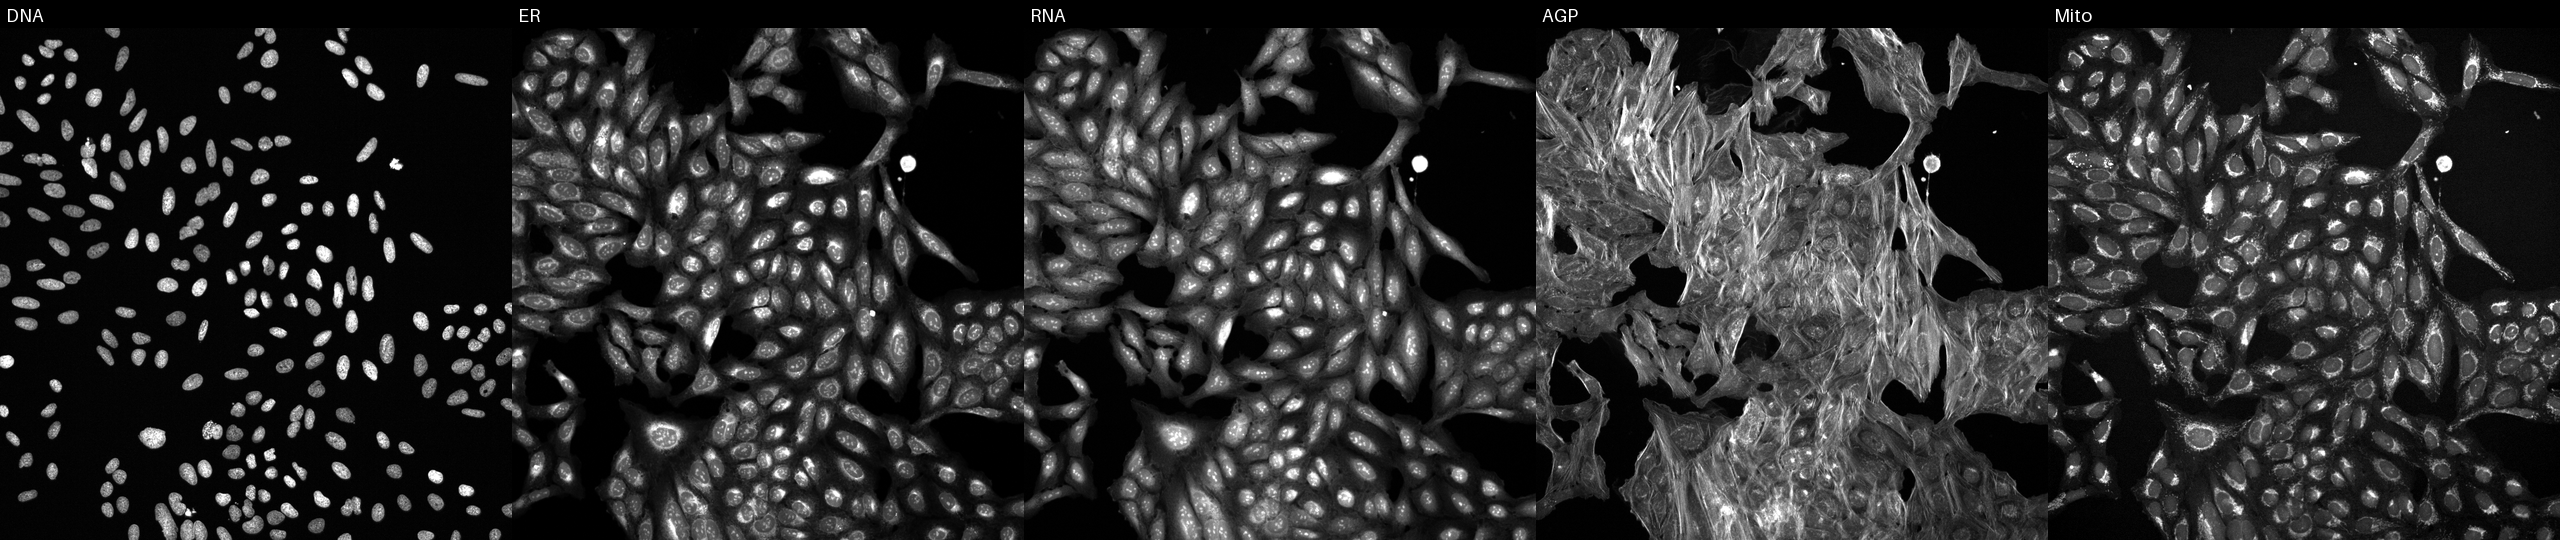
Five-channel Cell Painting image of U2OS cells exposed to a small-molecule compound (InChIKey NBHPRWLFLUBAIE-UHFFFAOYSA-N). Channels (left→right): Hoechst 33342, concanavalin A, SYTO 14, phalloidin and WGA, MitoTracker.